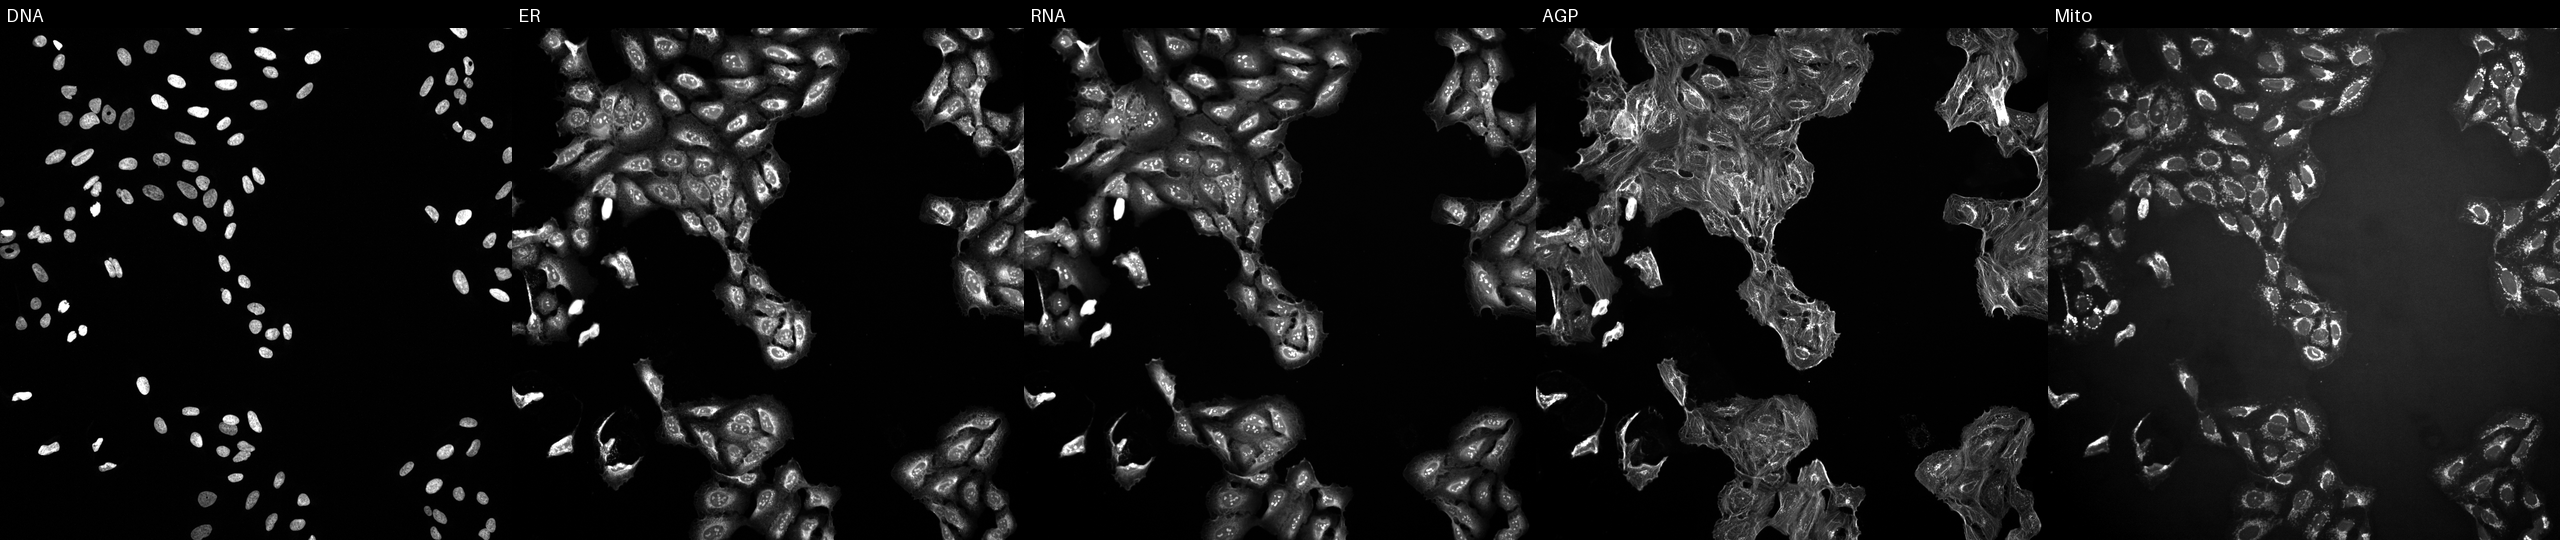
This image strip shows the five Cell Painting channels for a single field of U2OS cells perturbed with a small-molecule compound (InChIKey MAKMQGKJURAJEN-UHFFFAOYSA-N). Panels show, left to right, DNA (nuclei); ER (endoplasmic reticulum); RNA (nucleoli and cytoplasmic RNA); AGP (actin cytoskeleton, Golgi, and plasma membrane); Mito (mitochondria). Source 10, plate Dest210727-153003, well G02.